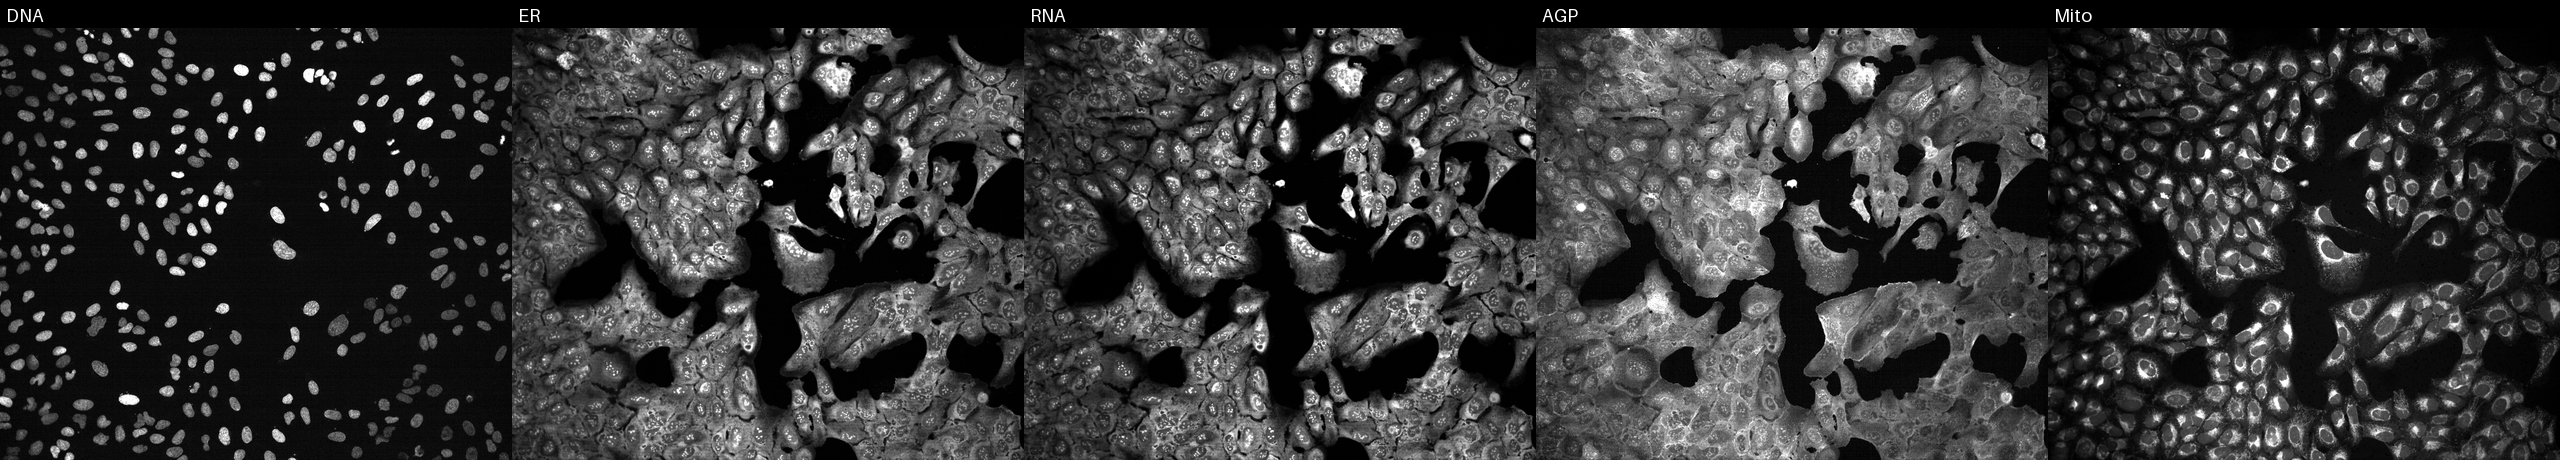
Five-channel Cell Painting image of U2OS cells with HAS2 knocked out by CRISPR. Panels show, left to right, DNA (nuclei); ER (endoplasmic reticulum); RNA (nucleoli and cytoplasmic RNA); AGP (actin cytoskeleton, Golgi, and plasma membrane); Mito (mitochondria).